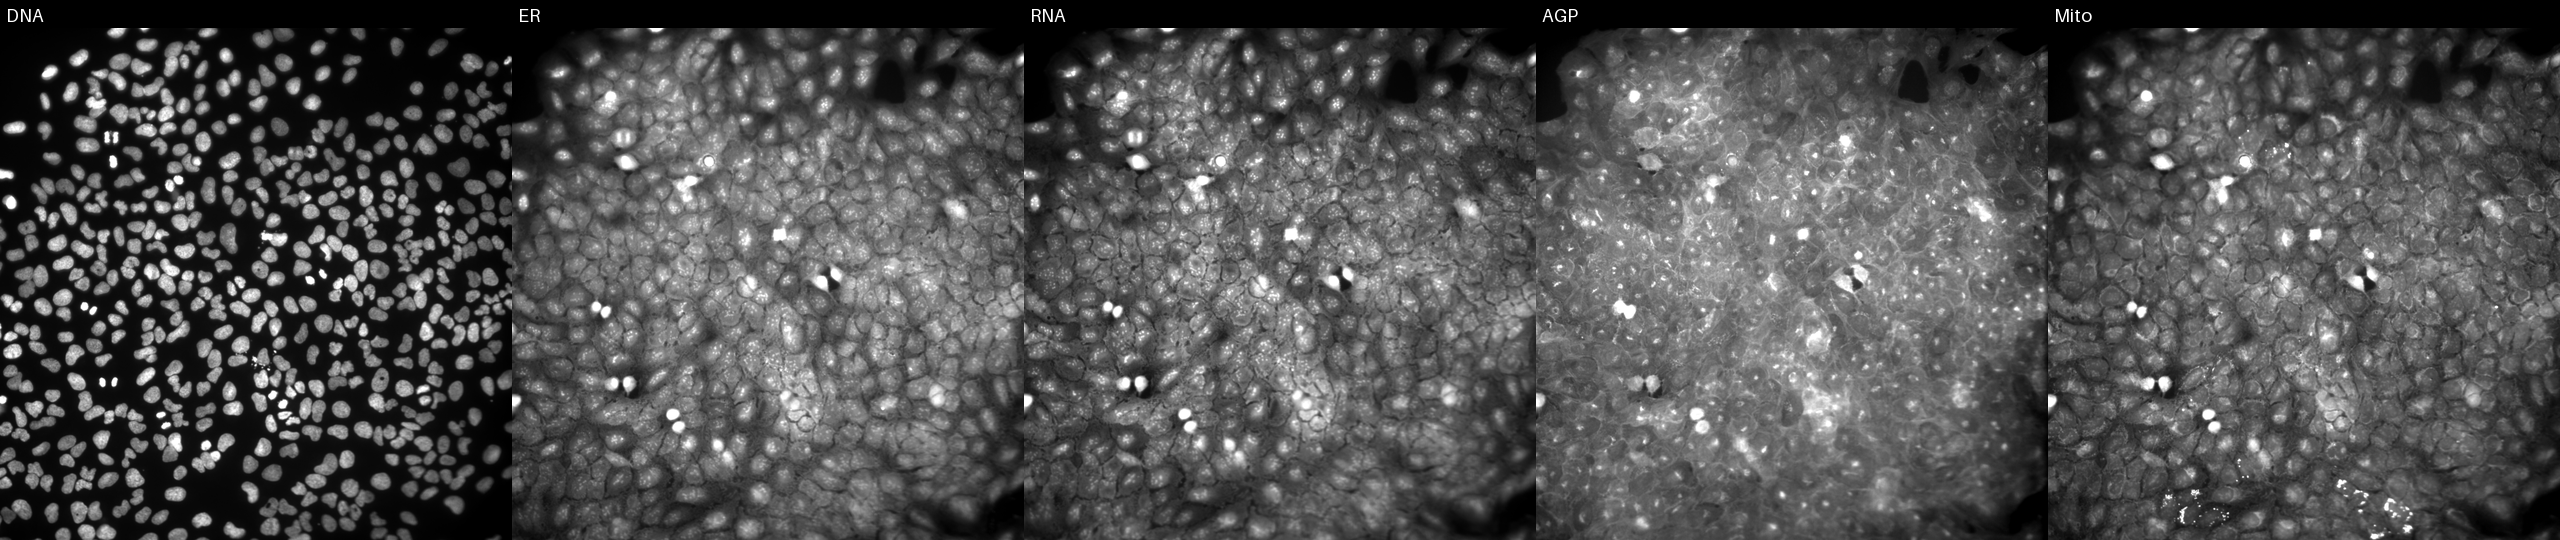
High-content fluorescence microscopy (Cell Painting). Cell line: U2OS. Perturbation: treated with a small-molecule compound (InChIKey FOAUJYUTRFJAAF-UHFFFAOYSA-N) [SMILES: O=C(C1CCCN(S(=O)(=O)c2ccccc2[N+](=O)[O-])C1)N1CCCC1] (JUMP id JCP2022_021868). The five panels, left to right, show DNA, ER, RNA, AGP, and Mito.